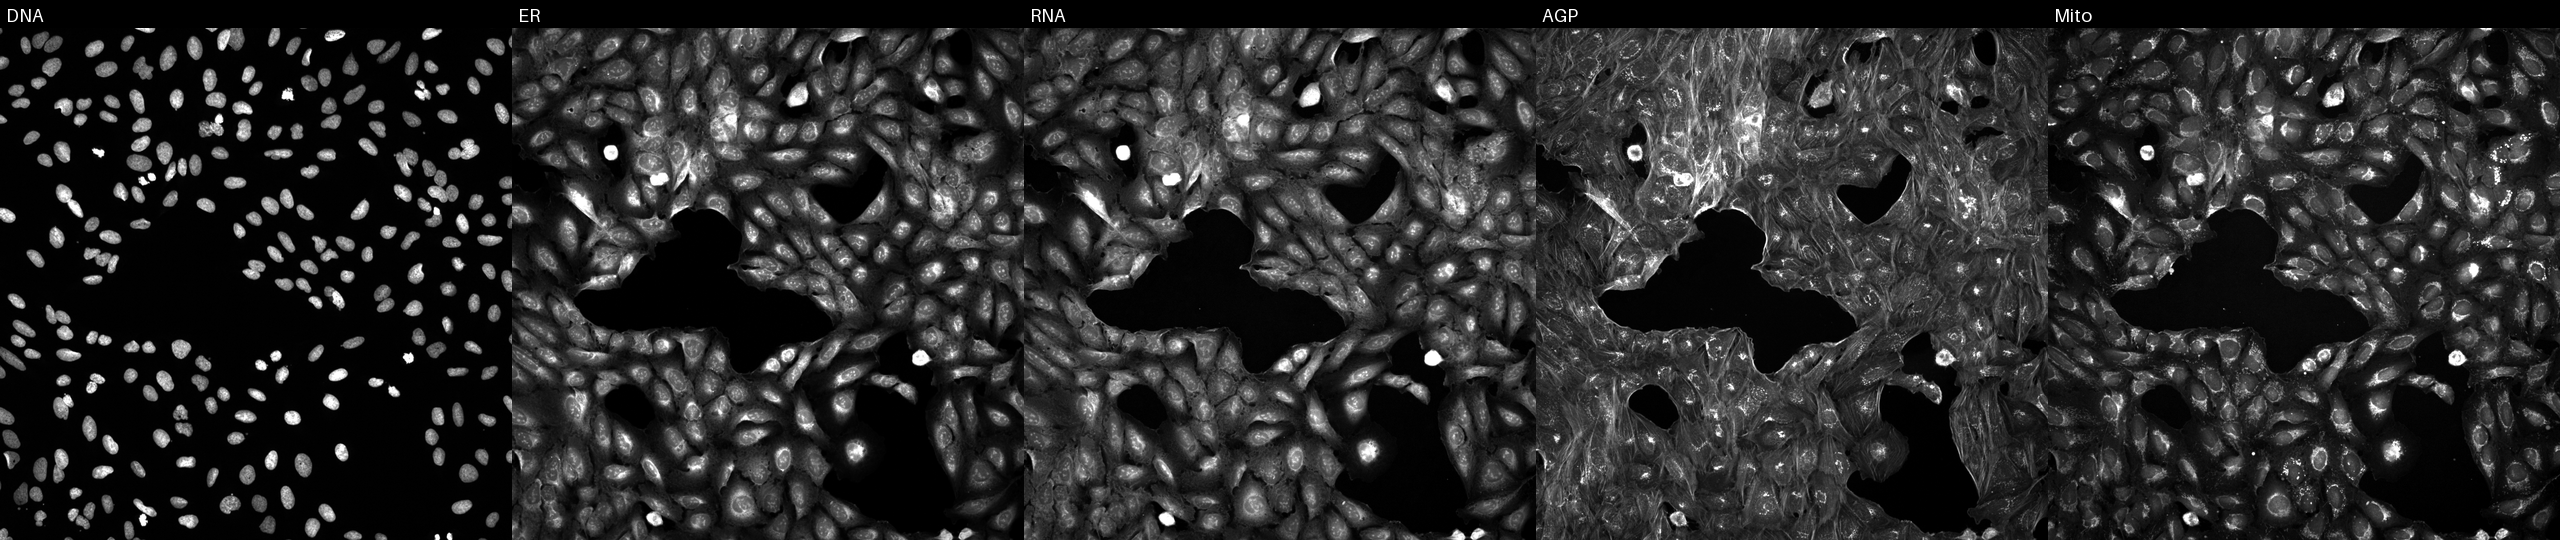
The five panels, left to right, show DNA (nuclei); ER (endoplasmic reticulum); RNA (nucleoli and cytoplasmic RNA); AGP (actin cytoskeleton, Golgi, and plasma membrane); Mito (mitochondria). U2OS osteosarcoma cells treated with a small-molecule compound (InChIKey OJLOPKGSLYJEMD-UHFFFAOYSA-N) [SMILES: CCCCC(C)(O)CC=CC1C(O)CC(=O)C1CCCCCCC(=O)OC] (JUMP id JCP2022_064183). Cell Painting assay, JUMP-CP dataset. Source 5, plate ACPJUM032, well E09.